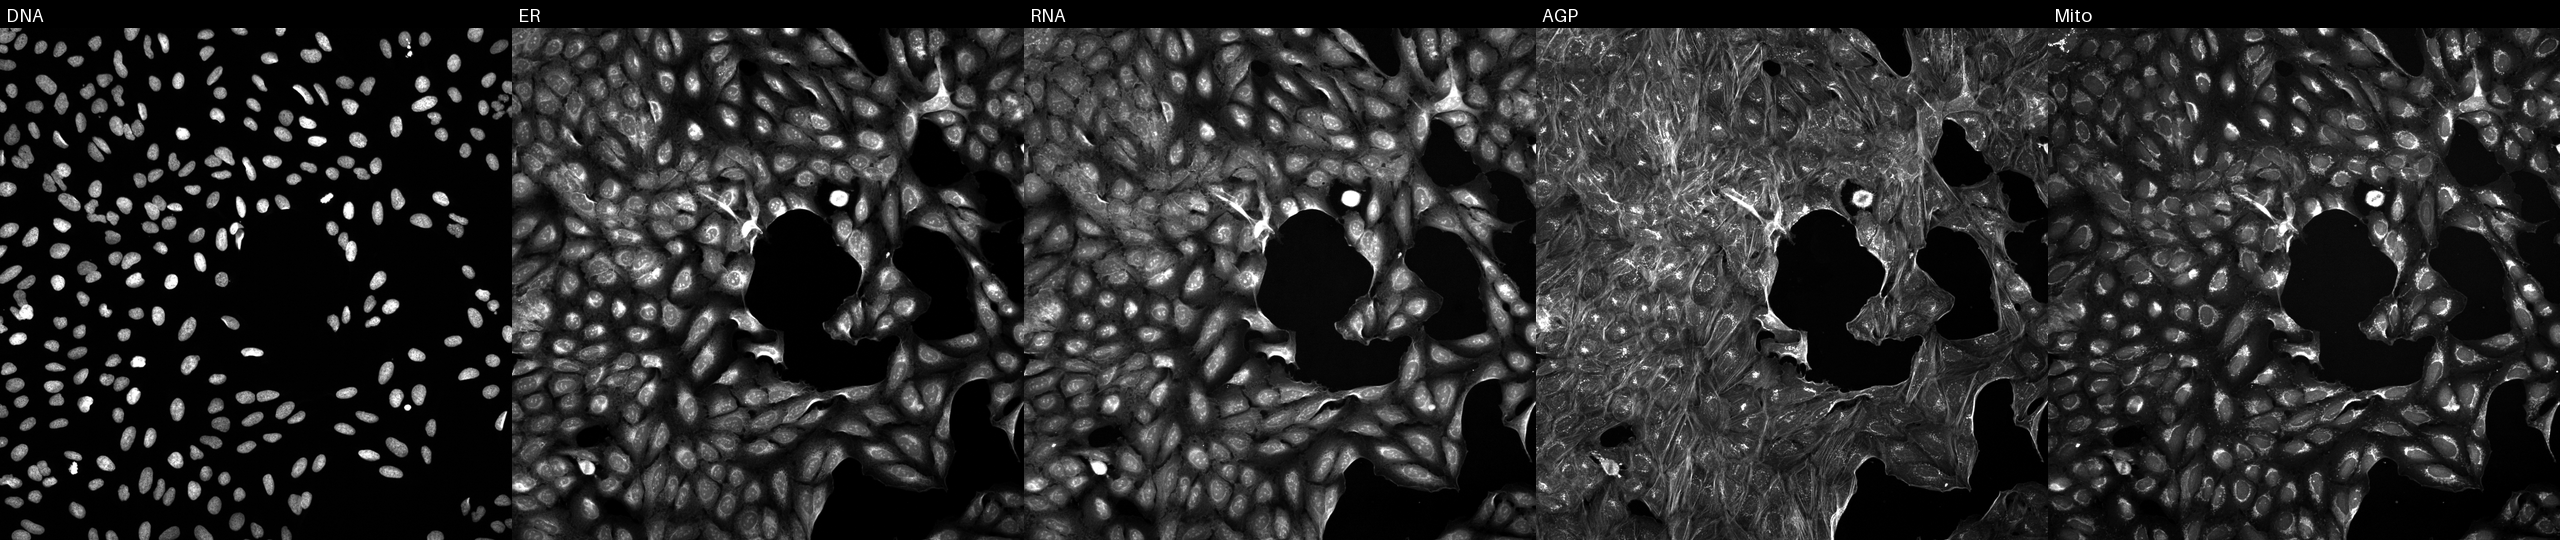
This image strip shows the five Cell Painting channels for a single field of U2OS cells exposed to DMSO alone as a negative control. The five panels, left to right, show Hoechst 33342, concanavalin A, SYTO 14, phalloidin and WGA, MitoTracker.